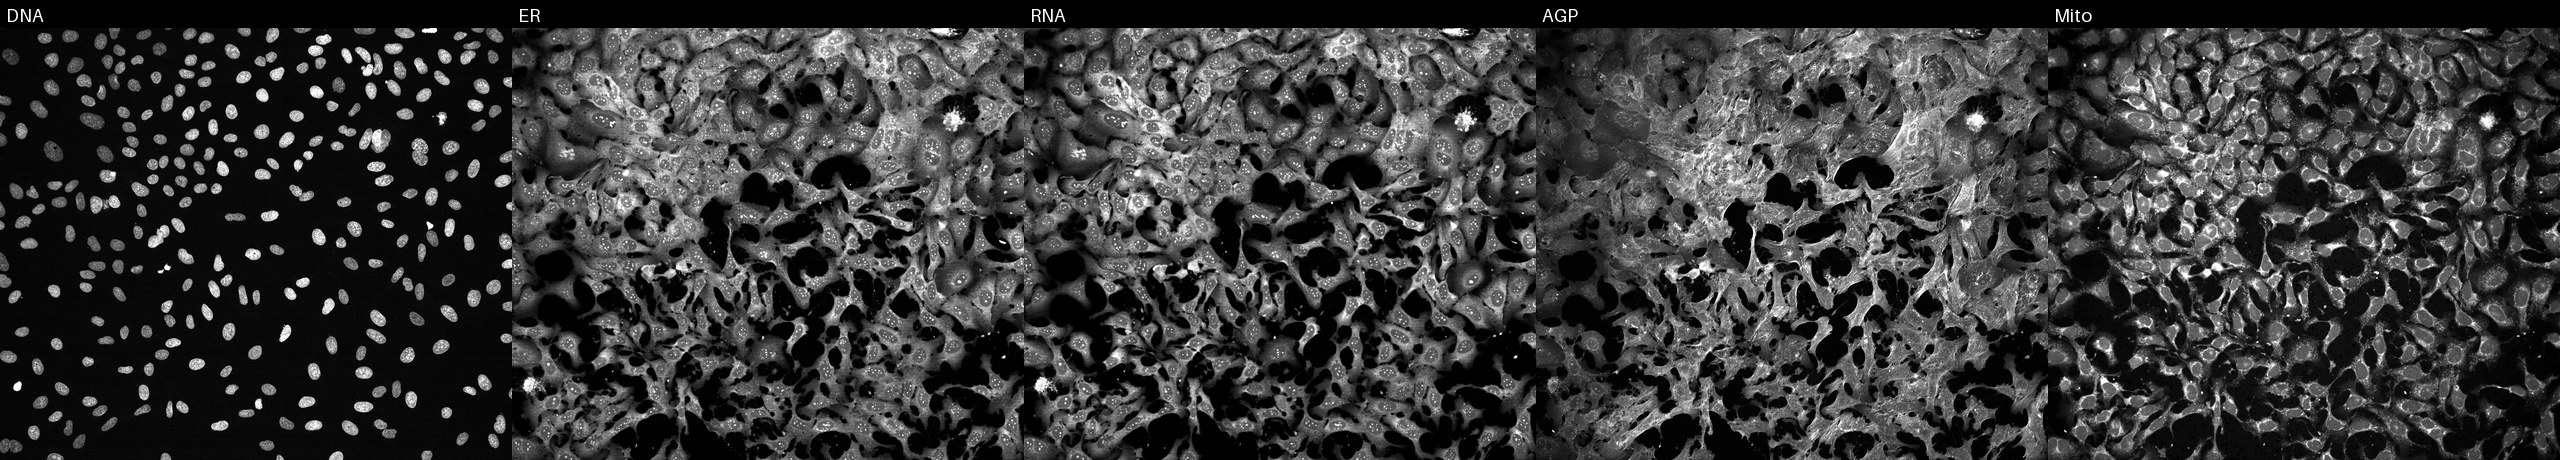
U2OS cells, Cell Painting assay, treated with FK-866 (positive-control compound) (JUMP id JCP2022_046054). The five panels, left to right, show DNA, ER, RNA, AGP, and Mito. Each panel is percentile-stretched 16-bit fluorescence. Source 13, plate CP-CC9-R6-19, well P24.